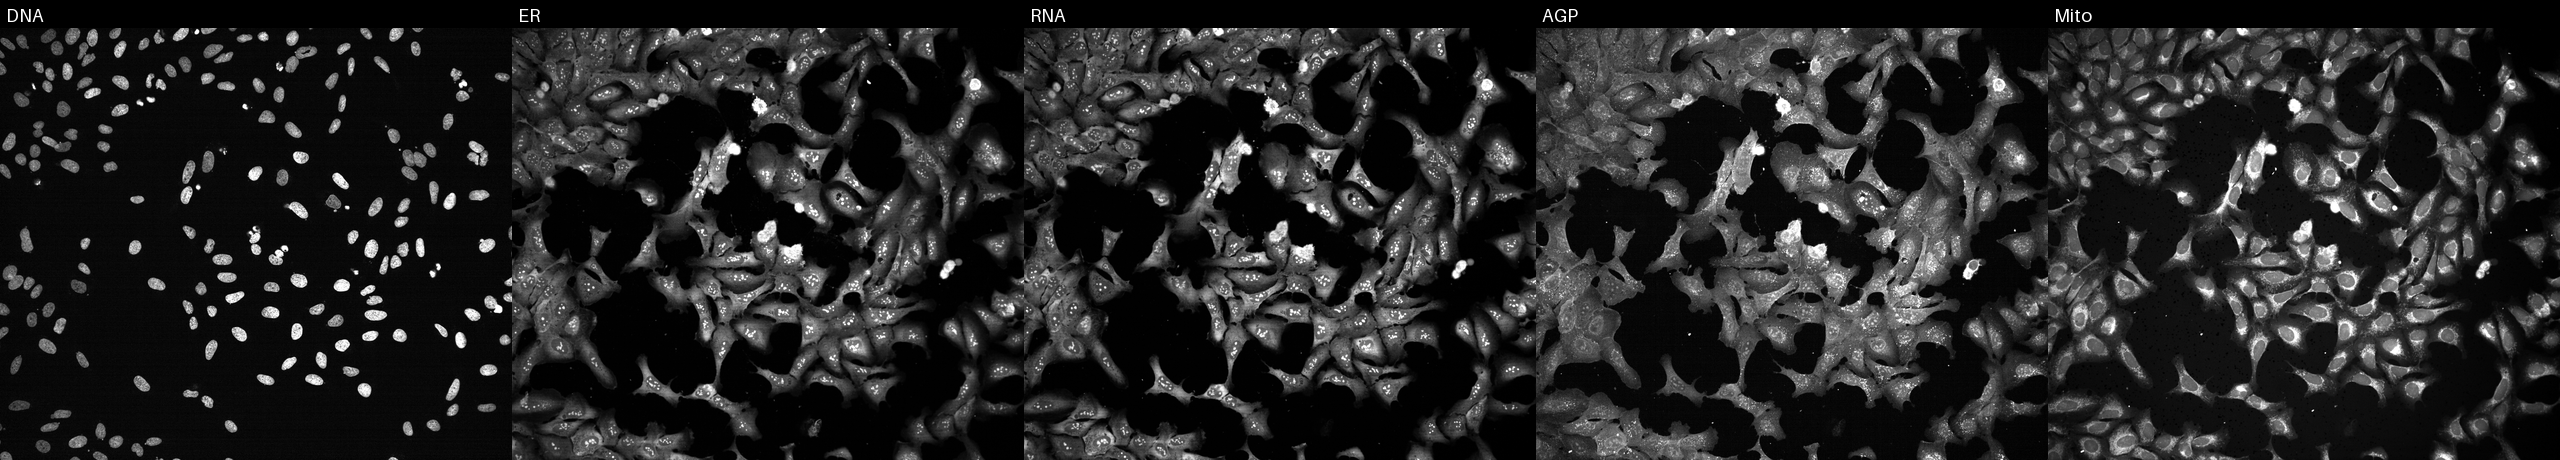
High-content fluorescence microscopy (Cell Painting). Cell line: U2OS. Perturbation: following CRISPR knockout of PCBP1 (JUMP id JCP2022_804949). From left to right: Hoechst 33342, concanavalin A, SYTO 14, phalloidin and WGA, MitoTracker.